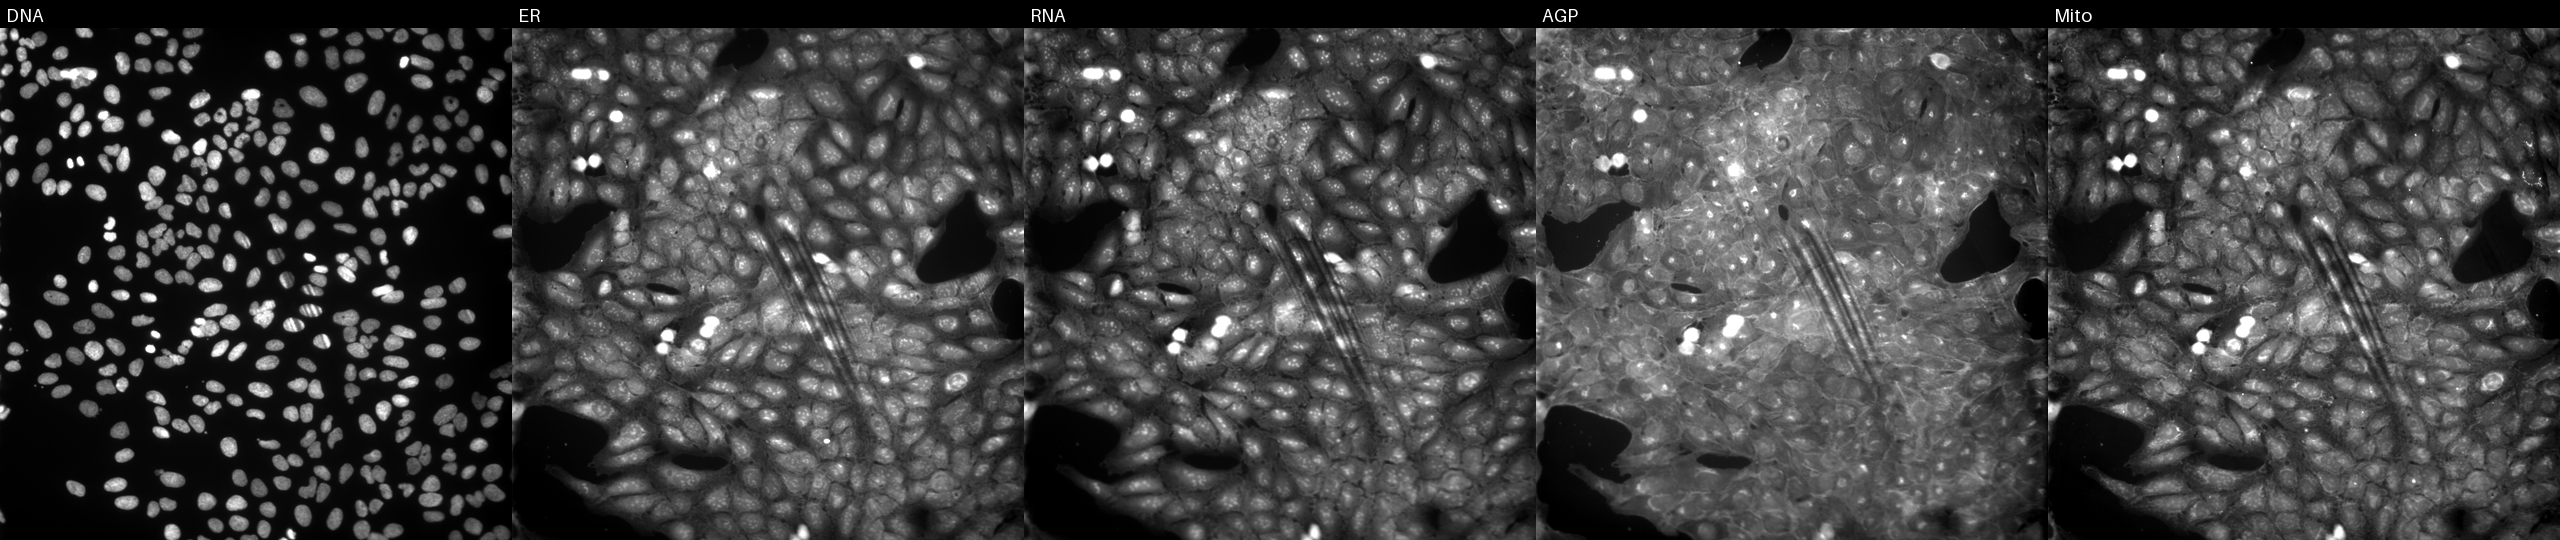
This image strip shows the five Cell Painting channels for a single field of U2OS cells exposed to DMSO alone as a negative control (JUMP id JCP2022_033924). The five panels, left to right, show DNA, ER, RNA, AGP, and Mito.